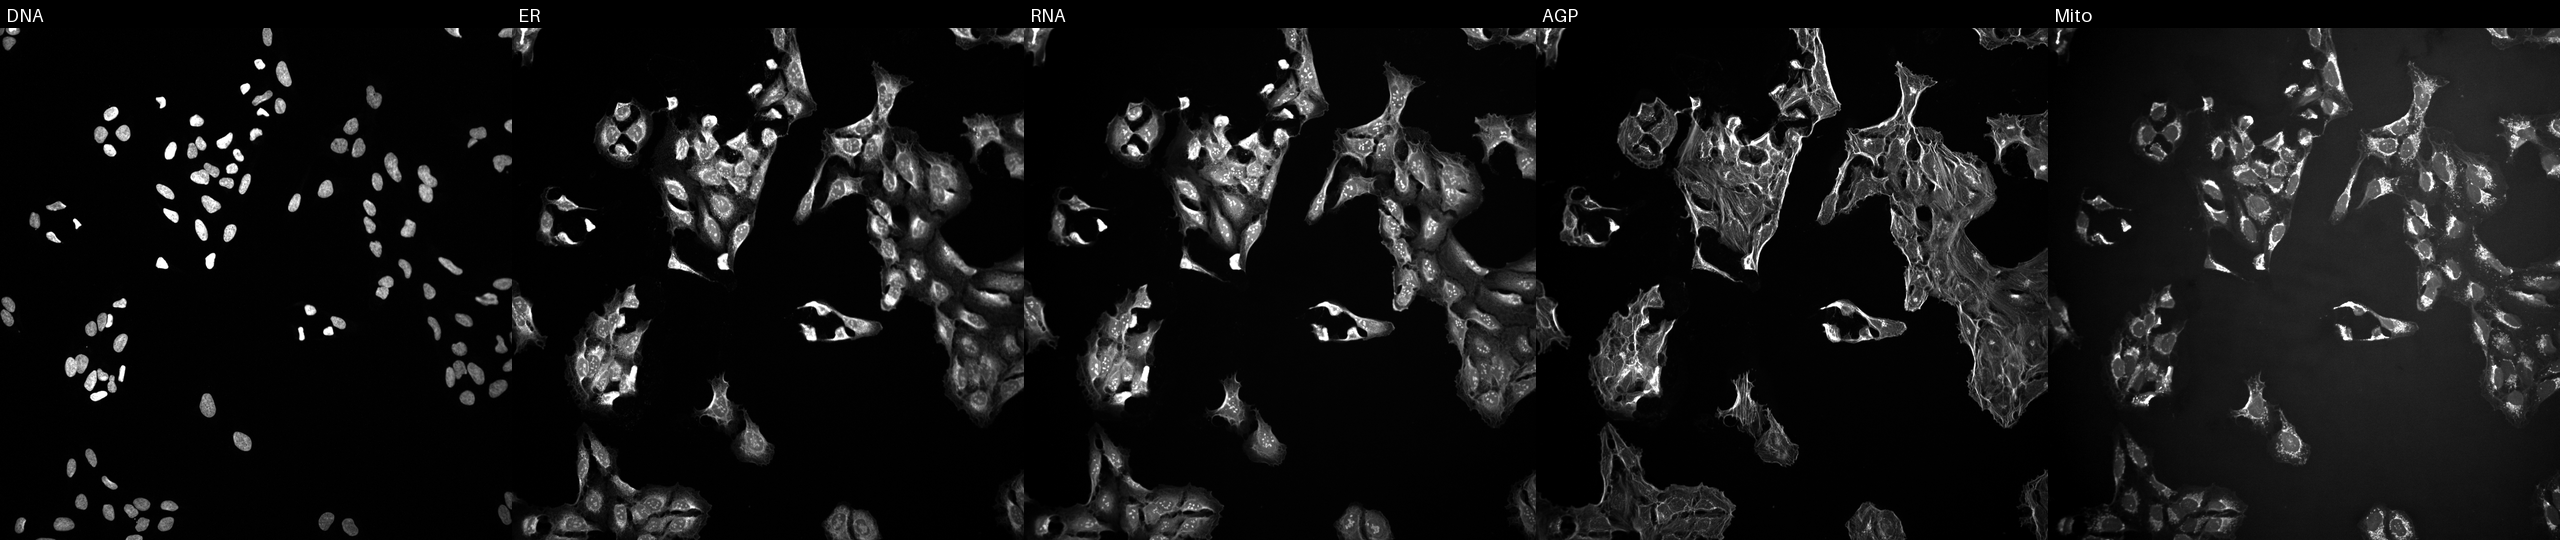
High-content fluorescence microscopy (Cell Painting). Cell line: U2OS. Perturbation: exposed to a small-molecule compound (InChIKey HQGWKNGAKBPTBX-UHFFFAOYSA-N). From left to right: DNA, ER, RNA, AGP, and Mito.